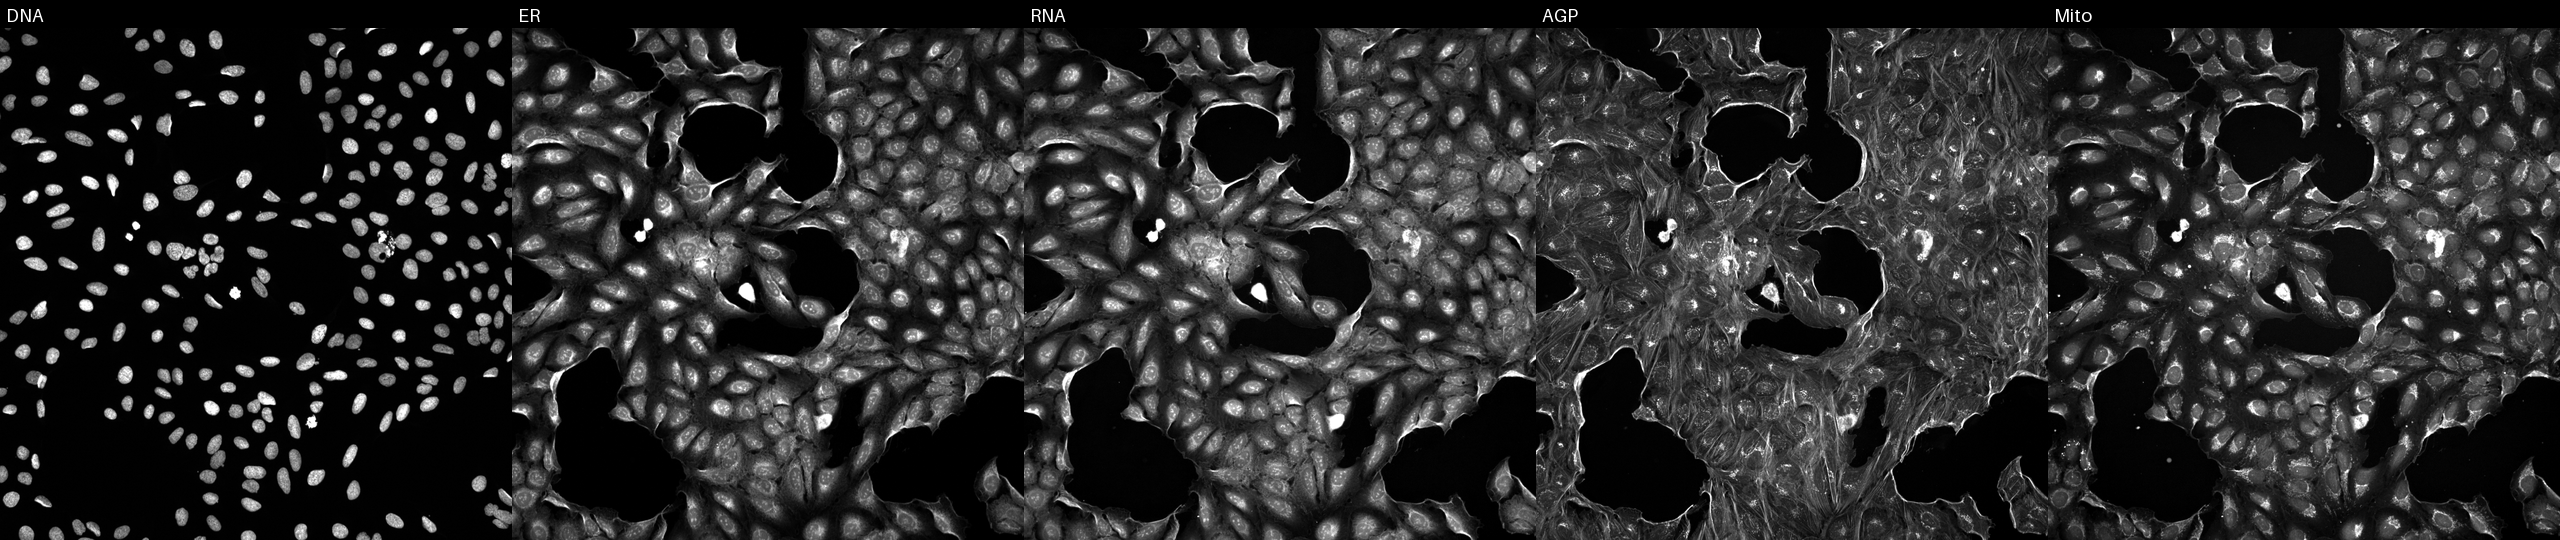
High-content fluorescence microscopy (Cell Painting). Cell line: U2OS. Perturbation: treated with a small-molecule compound (InChIKey ALBKMJDFBZVHAK-UHFFFAOYSA-N) (JUMP id JCP2022_002118). The five panels, left to right, show Hoechst 33342, concanavalin A, SYTO 14, phalloidin and WGA, MitoTracker. Source 5, plate ACPJUM032, well N16.